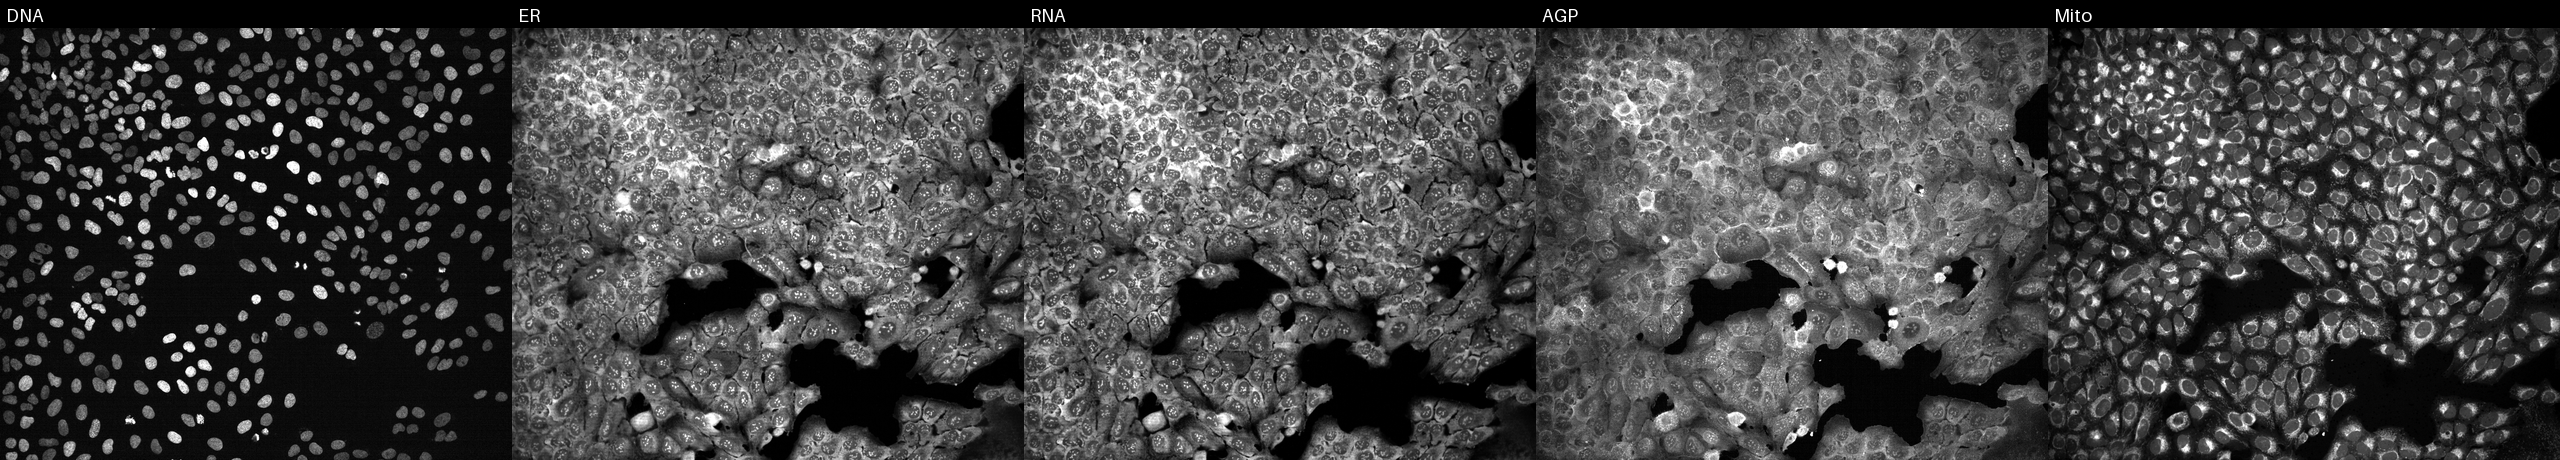
U2OS cells, Cell Painting assay, with a non-targeting CRISPR guide (negative control) (JUMP id JCP2022_800002). From left to right: DNA (nuclei); ER (endoplasmic reticulum); RNA (nucleoli and cytoplasmic RNA); AGP (actin cytoskeleton, Golgi, and plasma membrane); Mito (mitochondria). Each panel is percentile-stretched 16-bit fluorescence.